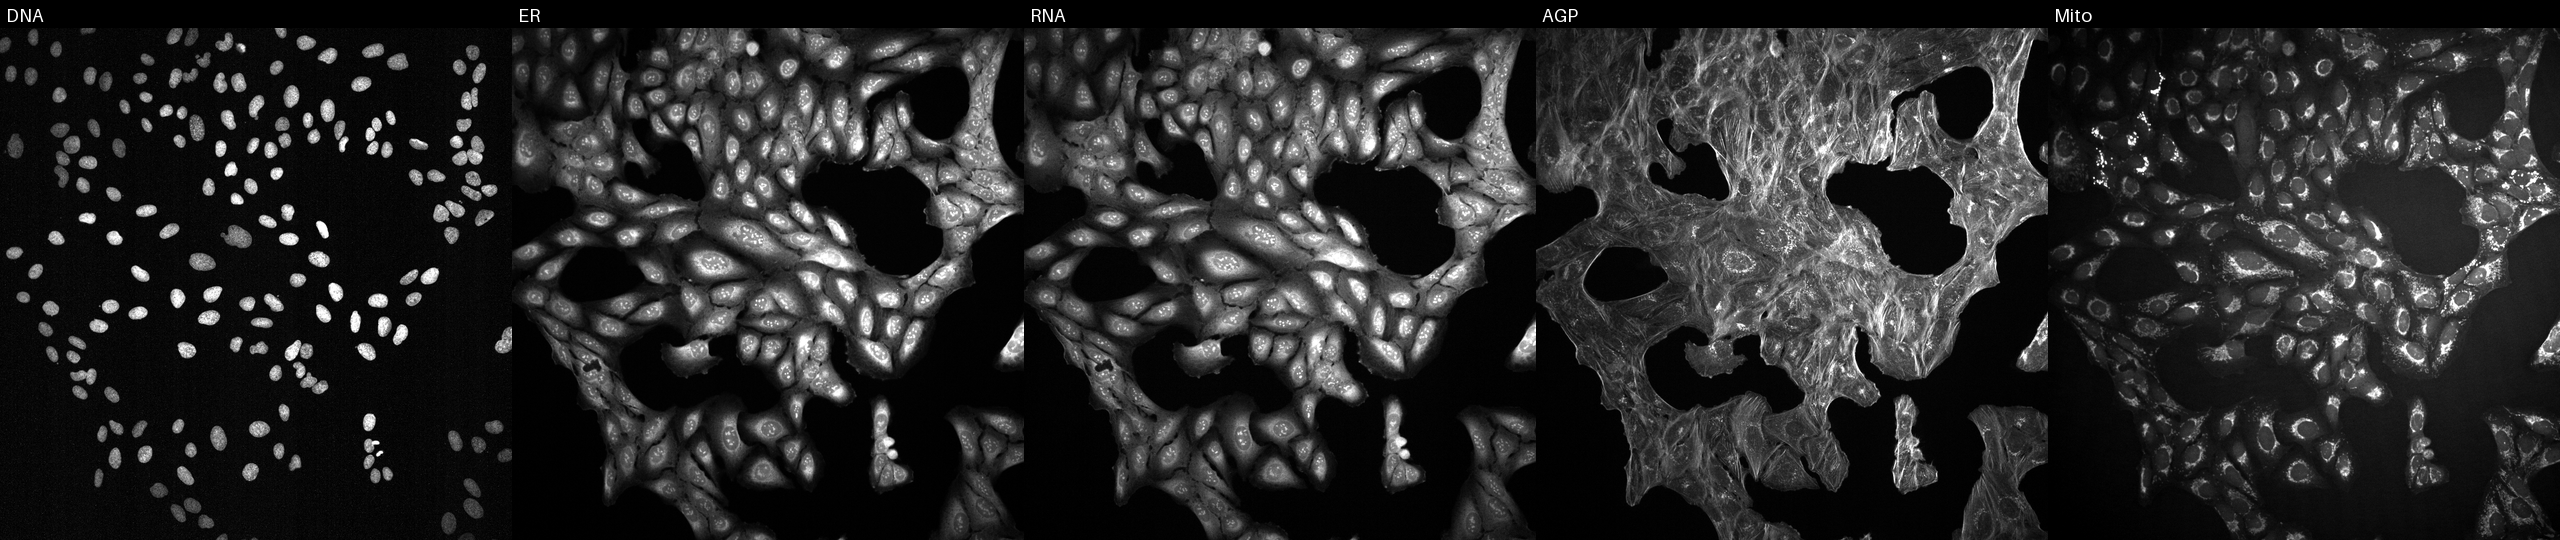
Channels (left→right): DNA, ER, RNA, AGP, and Mito. U2OS osteosarcoma cells exposed to DMSO alone as a negative control. Cell Painting assay, JUMP-CP dataset.